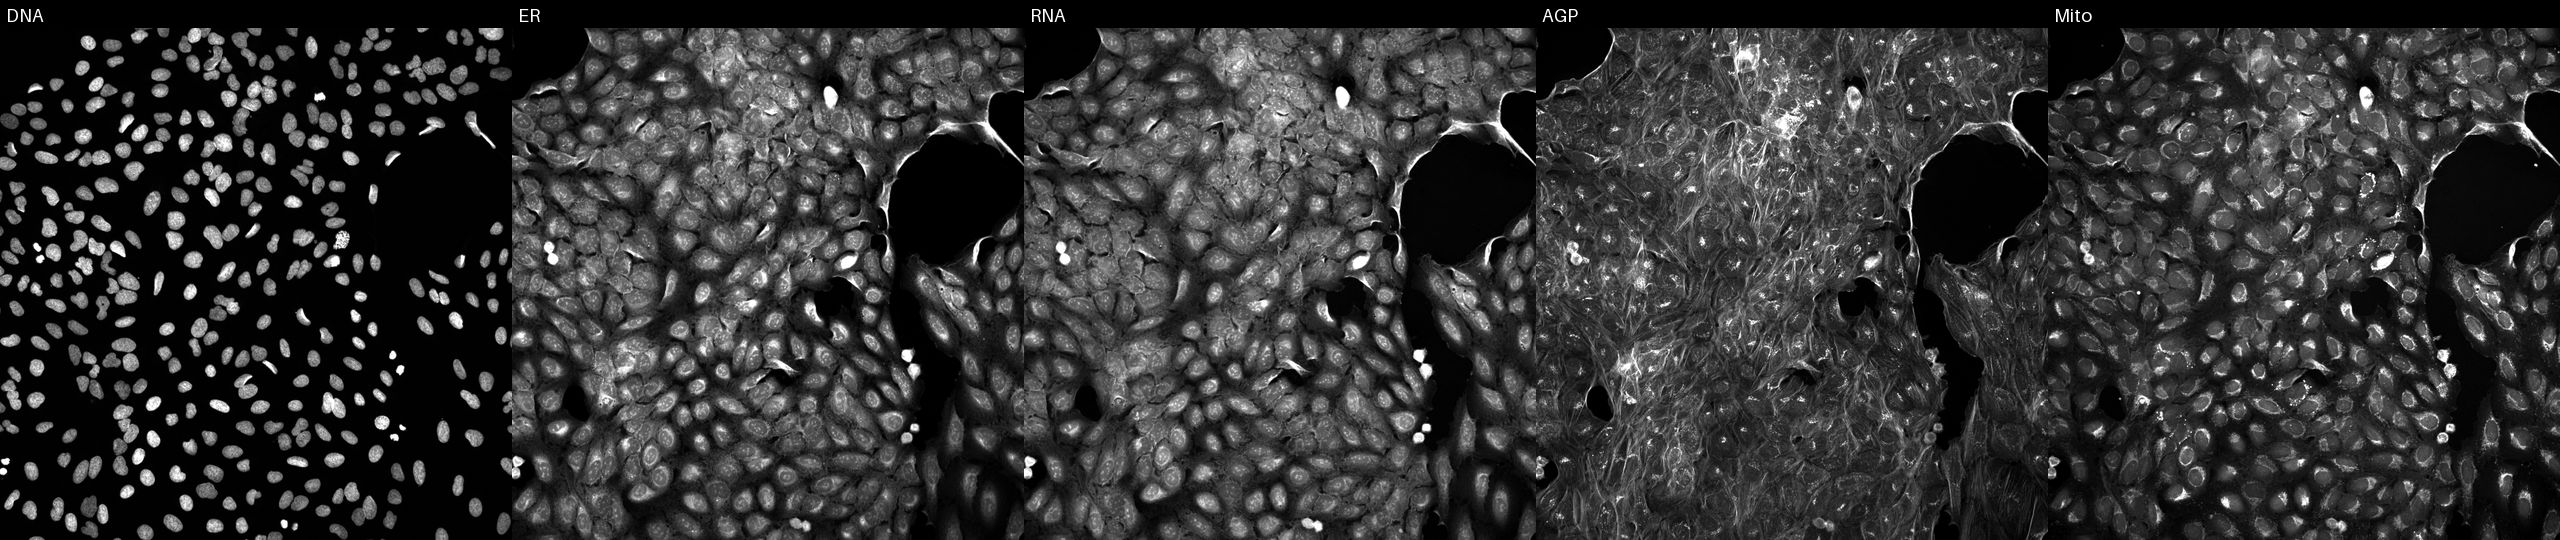
High-content fluorescence microscopy (Cell Painting). Cell line: U2OS. Perturbation: treated with a small-molecule compound (InChIKey AUMHDRMJJNZTPB-UHFFFAOYSA-N). The five panels, left to right, show DNA (nuclei); ER (endoplasmic reticulum); RNA (nucleoli and cytoplasmic RNA); AGP (actin cytoskeleton, Golgi, and plasma membrane); Mito (mitochondria). Source 5, plate ACPJUM051, well N09.